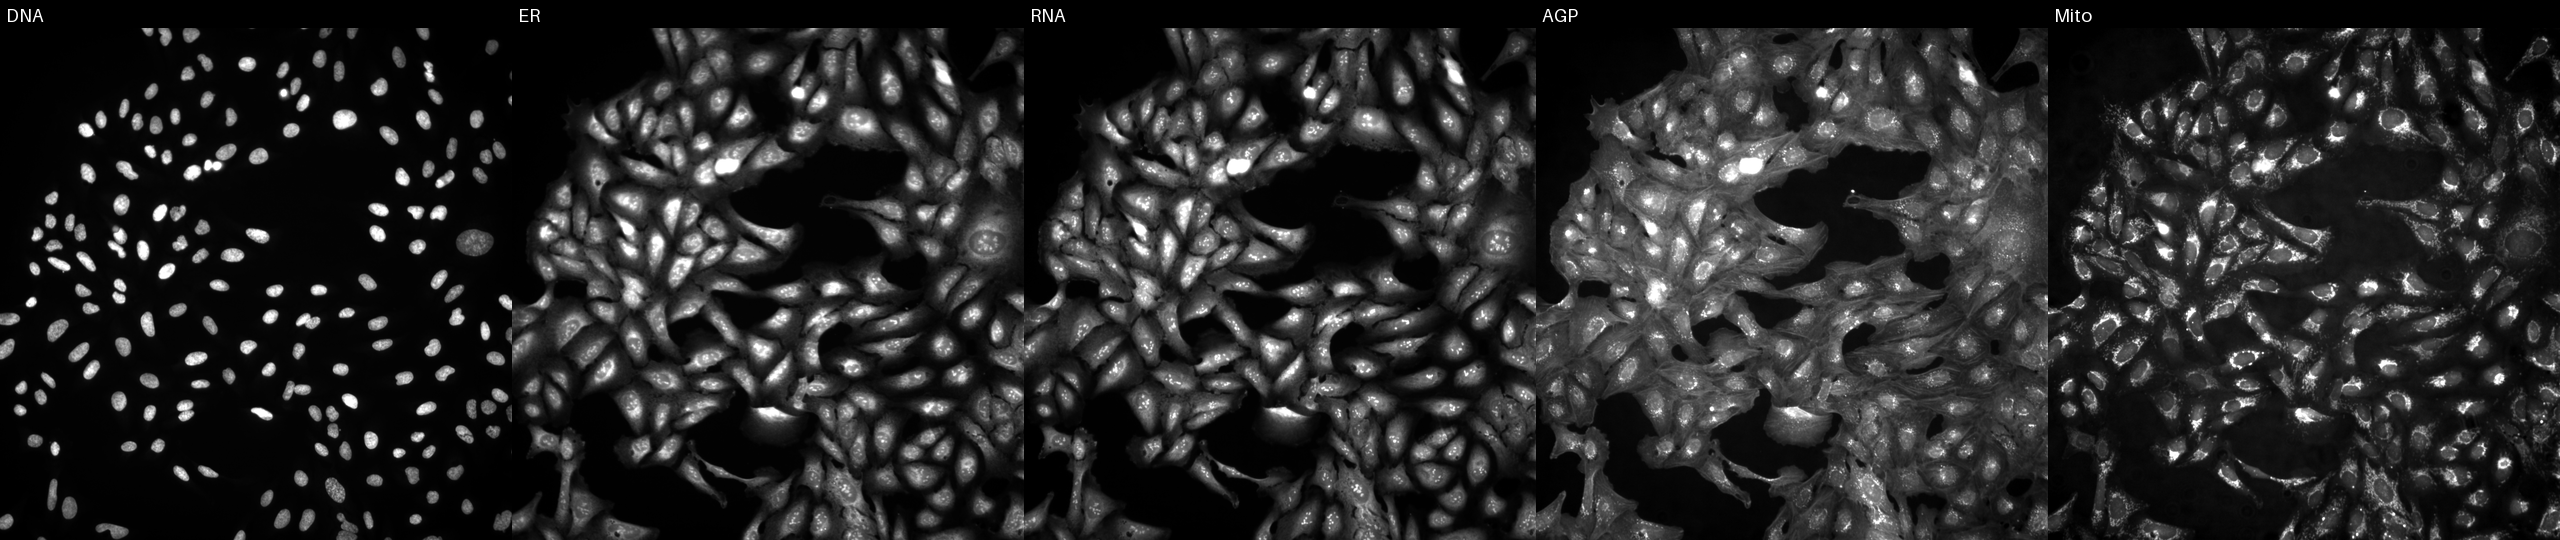
Five-channel Cell Painting image of U2OS cells untreated (empty-well control). From left to right: DNA, ER, RNA, AGP, and Mito. Source 4, plate BR00124793, well G06.